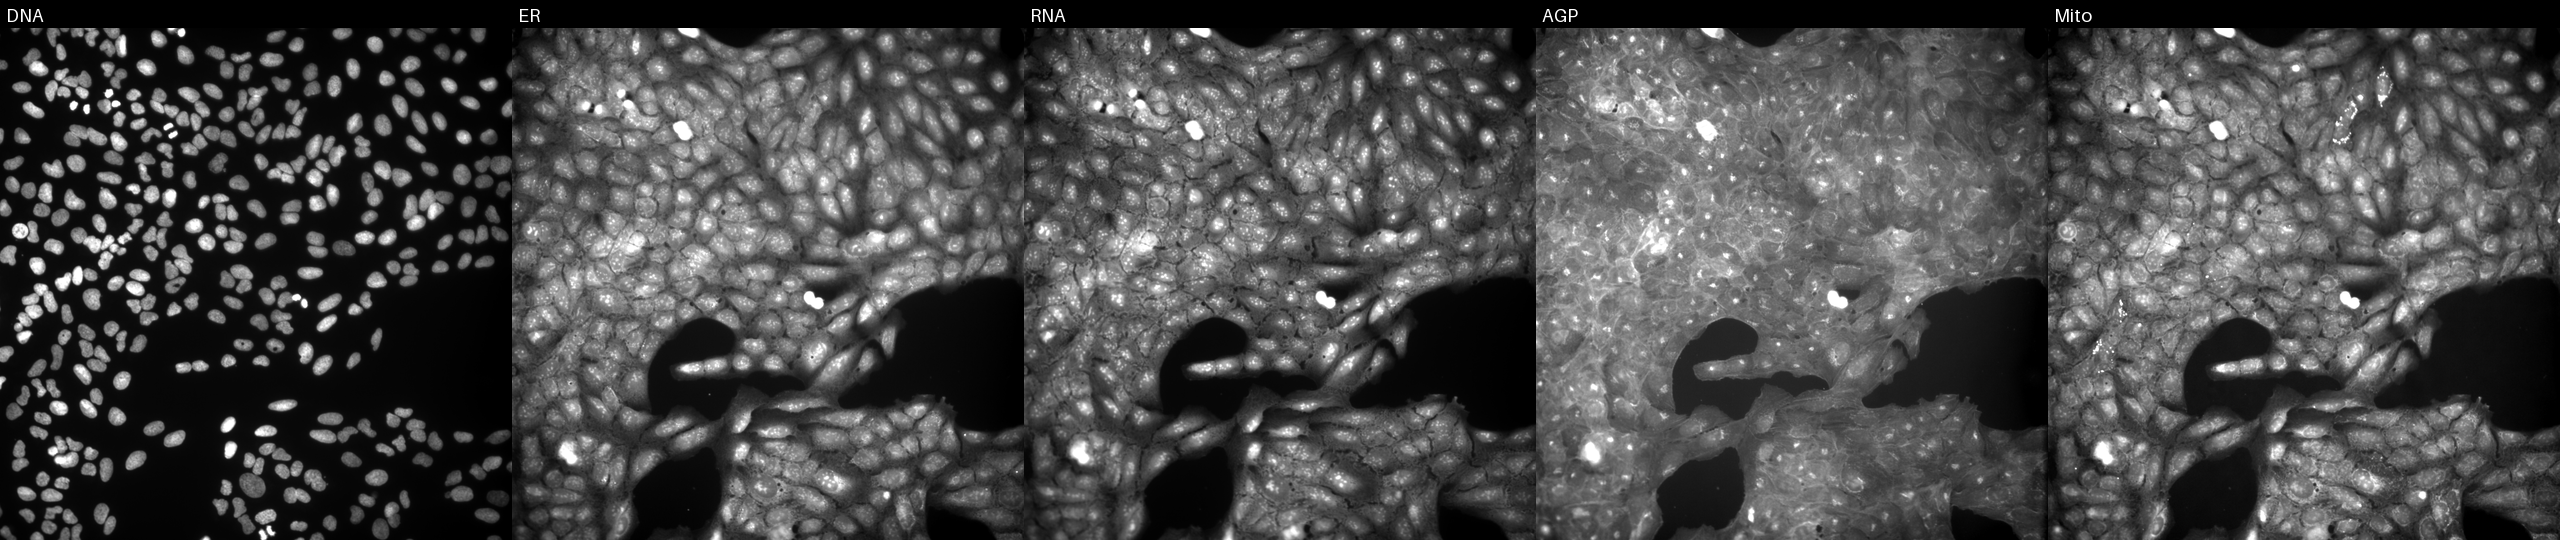
From left to right: Hoechst 33342, concanavalin A, SYTO 14, phalloidin and WGA, MitoTracker. U2OS osteosarcoma cells treated with a small-molecule compound (InChIKey ZYAXTAFPNAMCKA-UHFFFAOYSA-N) [SMILES: O=C(N1CCCCC1)N1c2ccccc2Sc2ccccc21] (JUMP id JCP2022_116390). Cell Painting assay, JUMP-CP dataset.